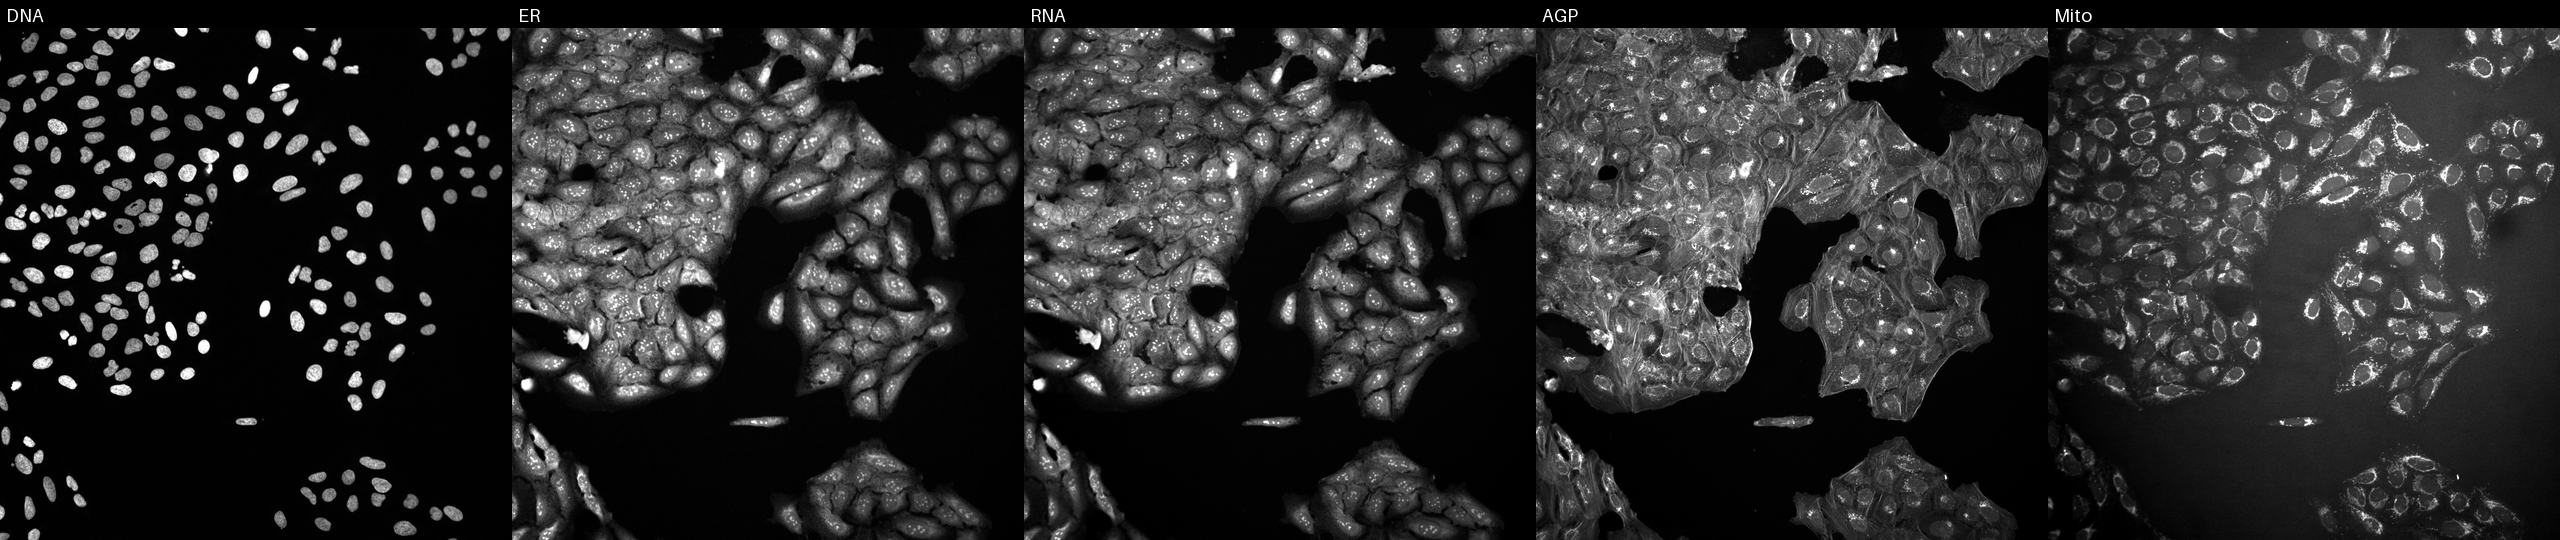
This image strip shows the five Cell Painting channels for a single field of U2OS cells in an empty control well (no perturbation). Panels show, left to right, DNA, ER, RNA, AGP, and Mito. Source 10, plate Dest210531-152149, well G15.